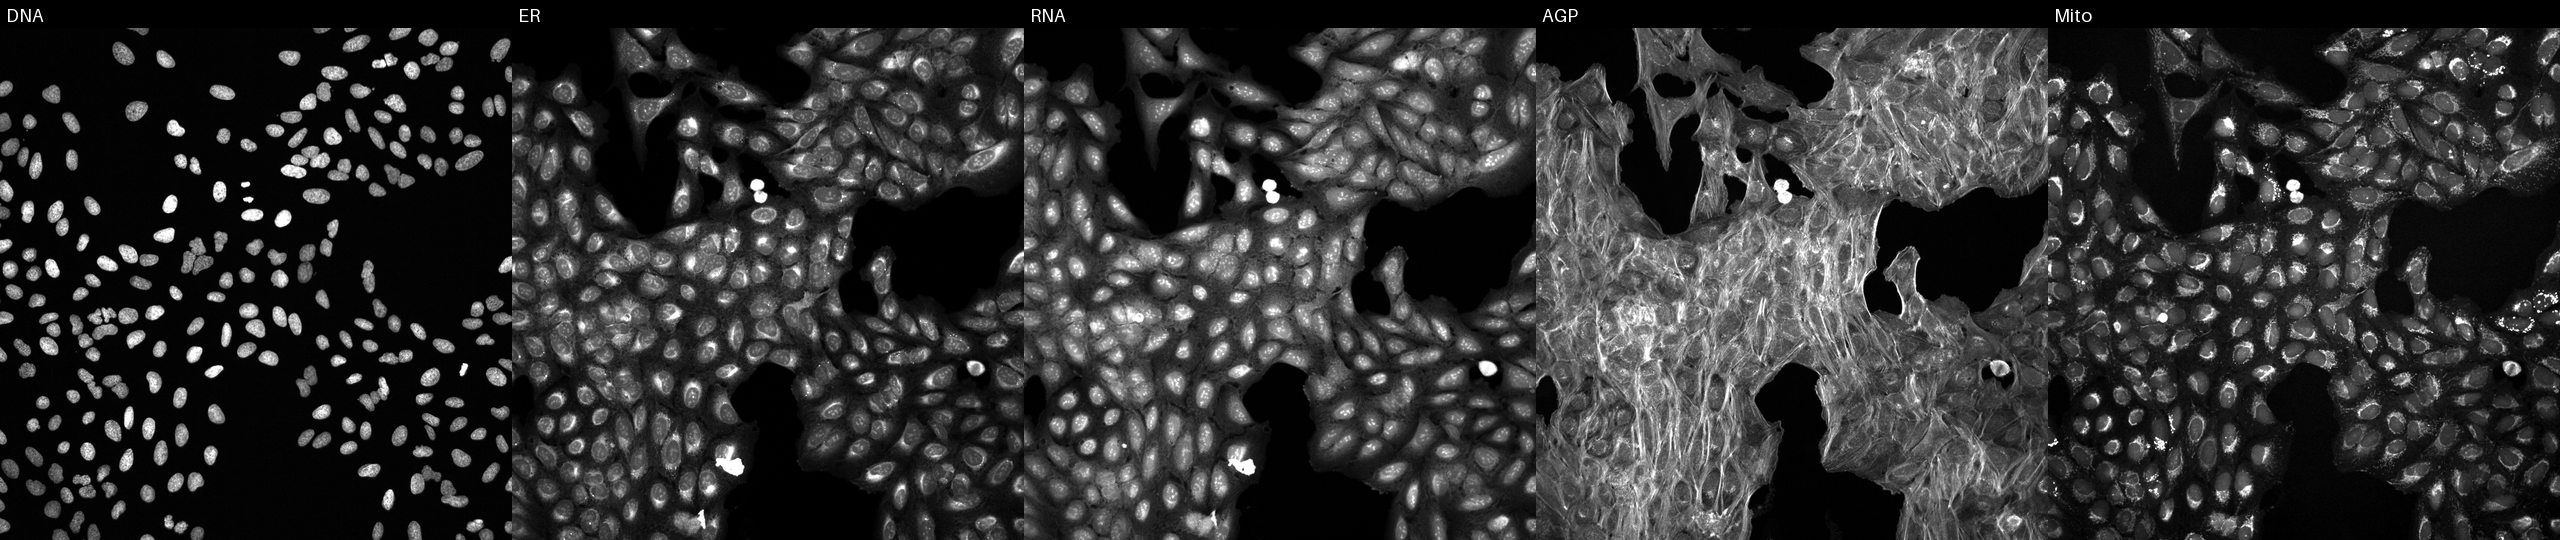
The five panels, left to right, show DNA (nuclei); ER (endoplasmic reticulum); RNA (nucleoli and cytoplasmic RNA); AGP (actin cytoskeleton, Golgi, and plasma membrane); Mito (mitochondria). U2OS osteosarcoma cells exposed to DMSO alone as a negative control (JUMP id JCP2022_033924). Cell Painting assay, JUMP-CP dataset. Source 6, plate 110000293082, well K23.